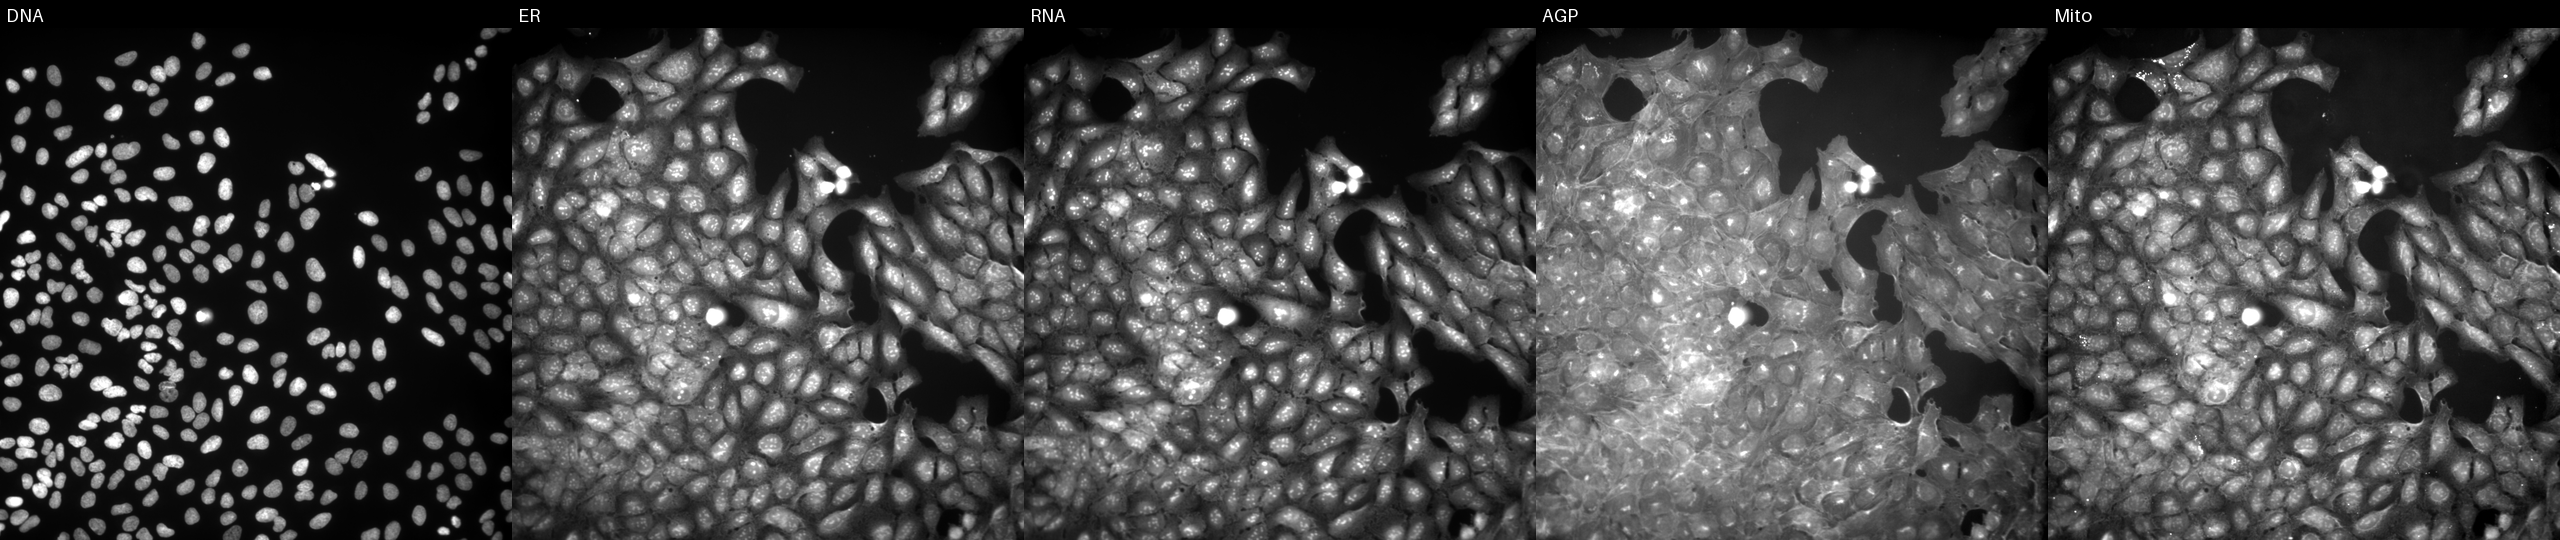
U2OS cells, Cell Painting assay, exposed to the positive-control compound TC-S-7004. The five panels, left to right, show DNA, ER, RNA, AGP, and Mito. Each panel is percentile-stretched 16-bit fluorescence.